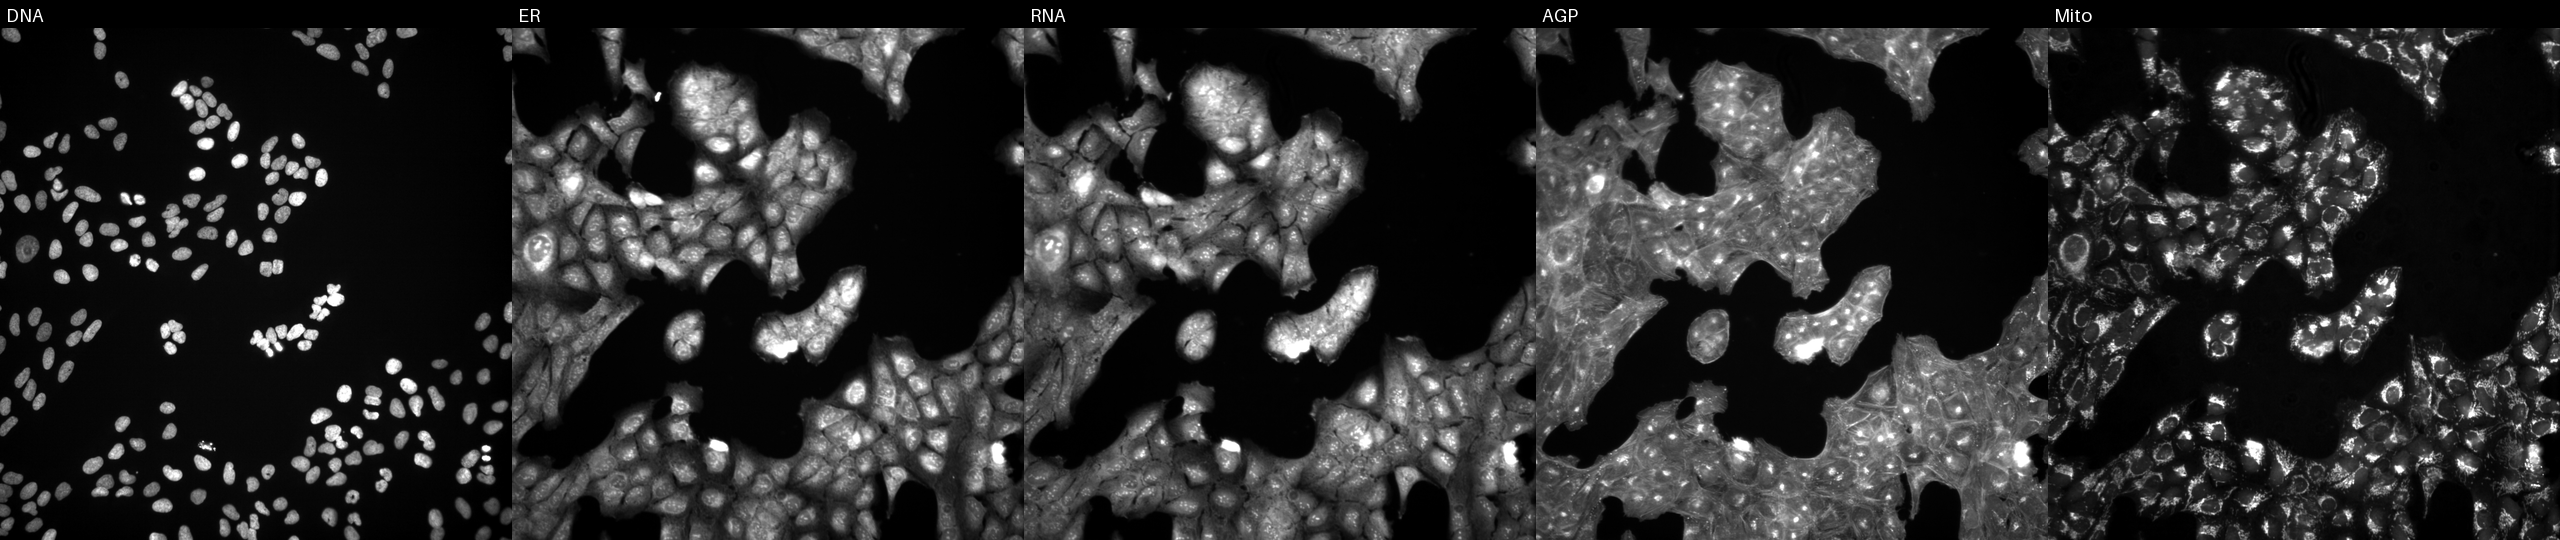
This image strip shows the five Cell Painting channels for a single field of U2OS cells exposed to a small-molecule compound (InChIKey DMWVGXGXHPOEPT-UHFFFAOYSA-N) (JUMP id JCP2022_016935). Panels show, left to right, DNA, ER, RNA, AGP, and Mito.